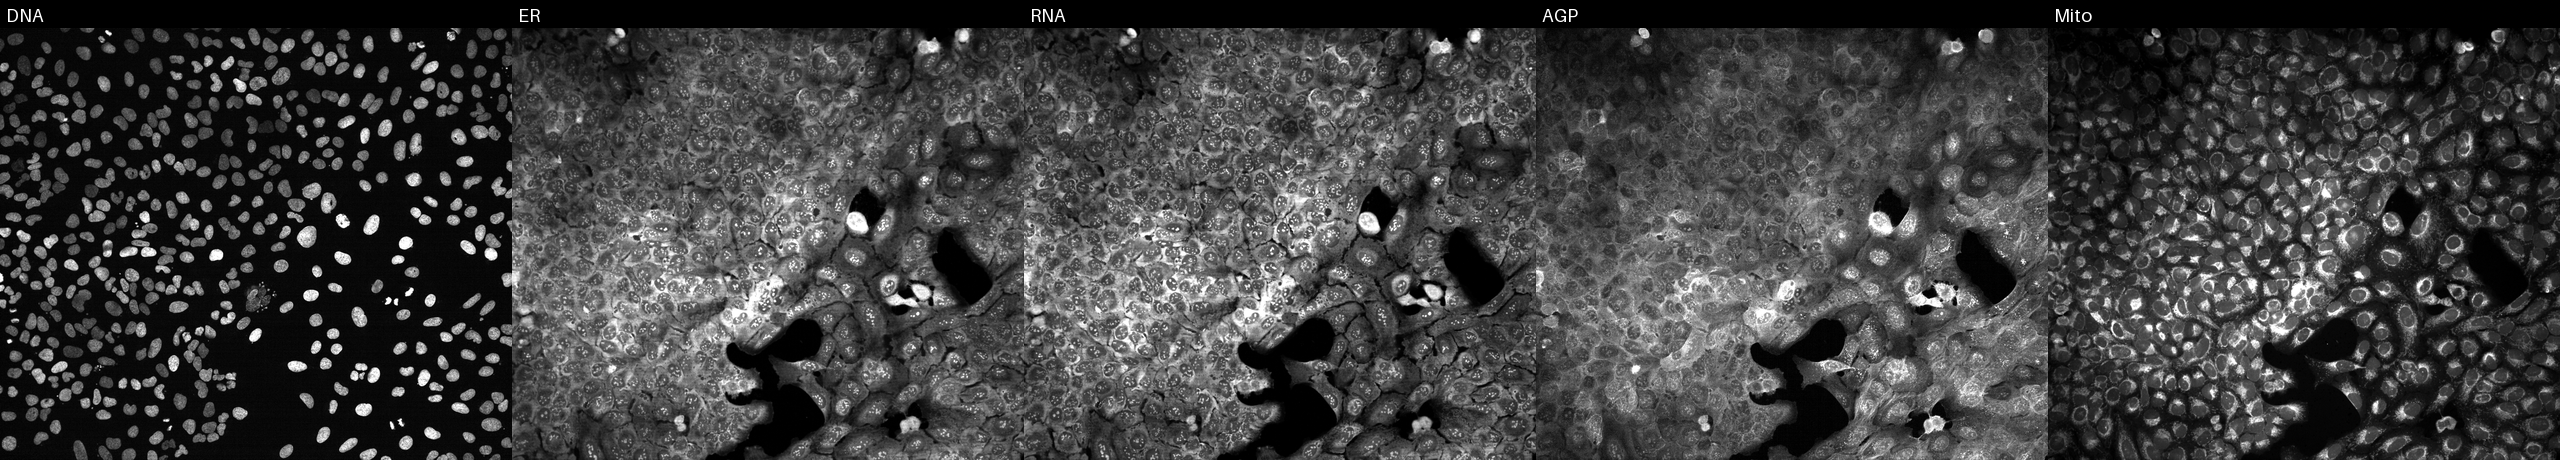
High-content fluorescence microscopy (Cell Painting). Cell line: U2OS. Perturbation: with CYB561D2 knocked out by CRISPR (JUMP id JCP2022_801604). Panels show, left to right, DNA, ER, RNA, AGP, and Mito.